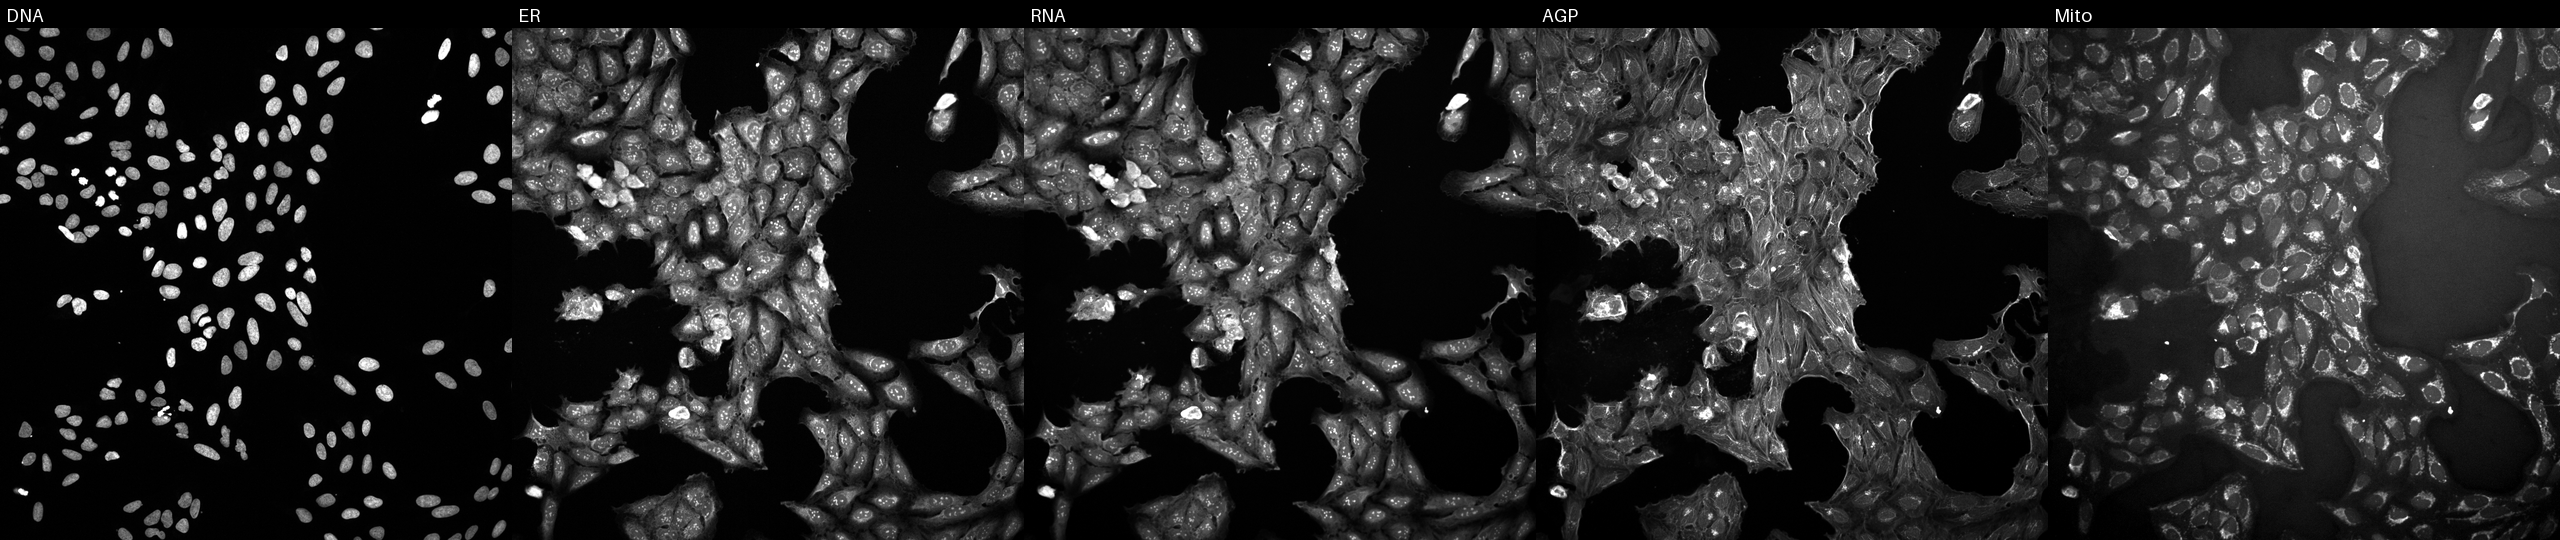
High-content fluorescence microscopy (Cell Painting). Cell line: U2OS. Perturbation: exposed to a small-molecule compound (InChIKey YRJXHTDTLQWIDM-UHFFFAOYSA-N). The five panels, left to right, show DNA, ER, RNA, AGP, and Mito.